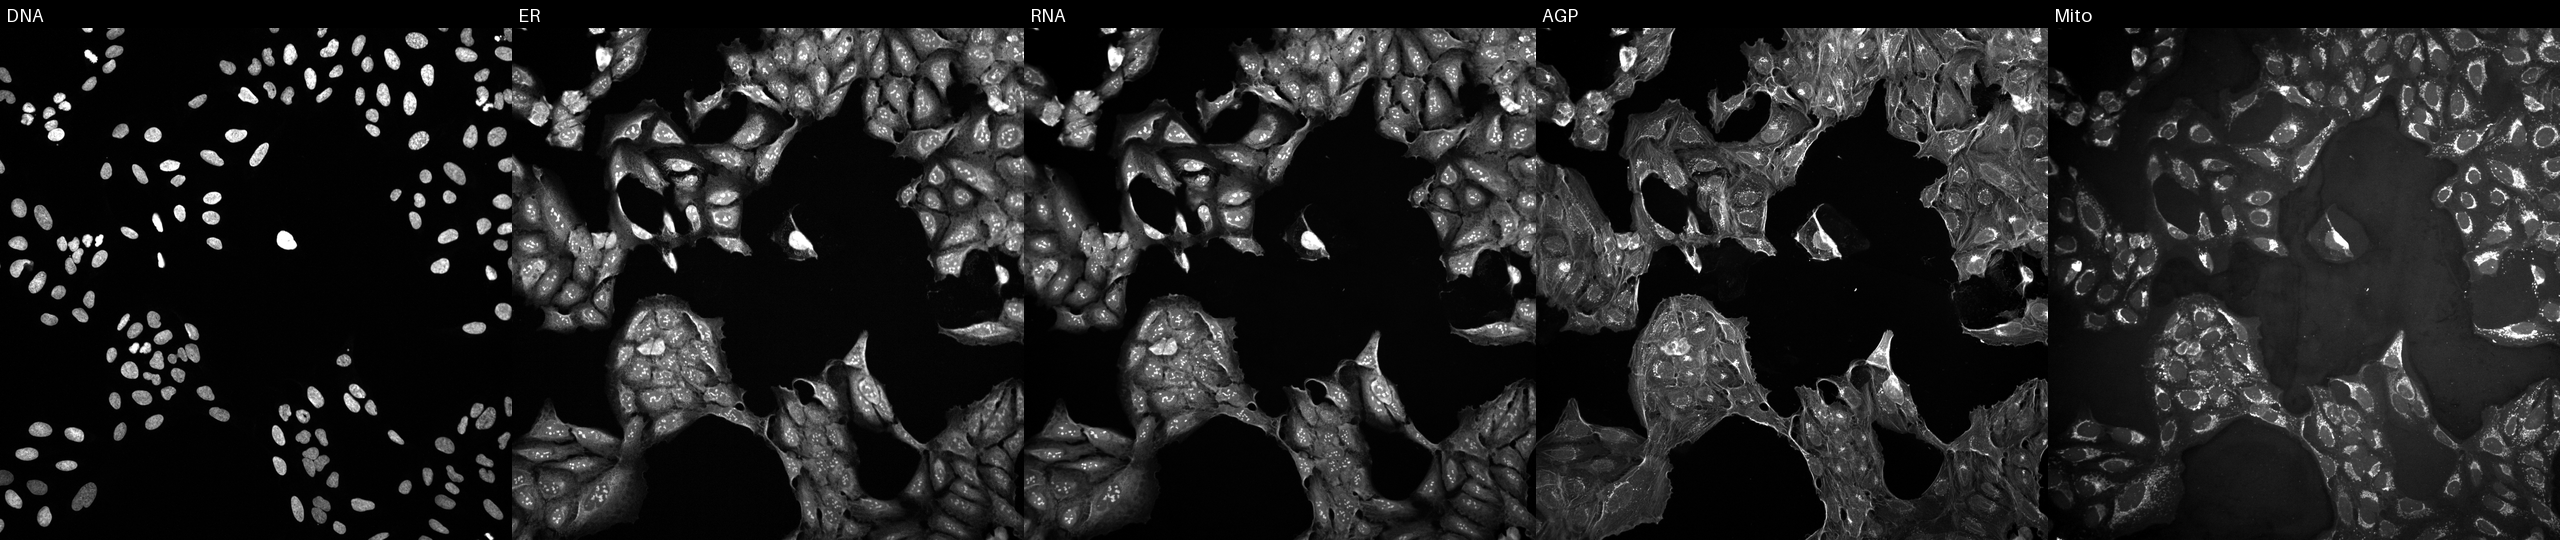
Five-channel Cell Painting image of U2OS cells in an empty control well (no perturbation) (JUMP id JCP2022_999999). From left to right: DNA, ER, RNA, AGP, and Mito.